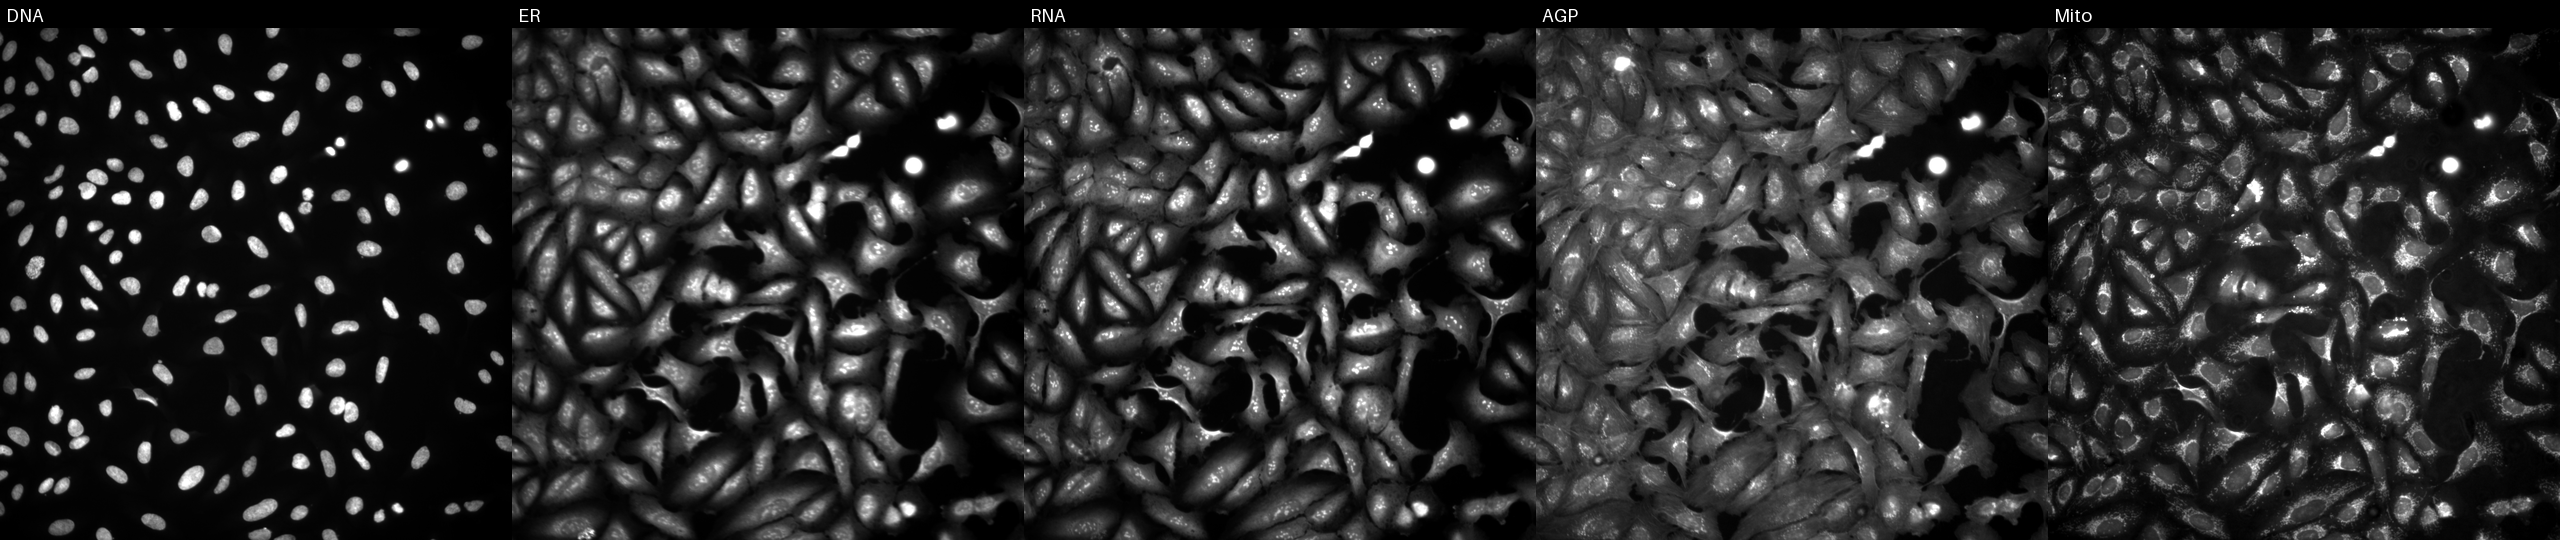
High-content fluorescence microscopy (Cell Painting). Cell line: U2OS. Perturbation: transduced with an ORF construct for GPRC5C (JUMP id JCP2022_911460). Panels show, left to right, DNA, ER, RNA, AGP, and Mito.